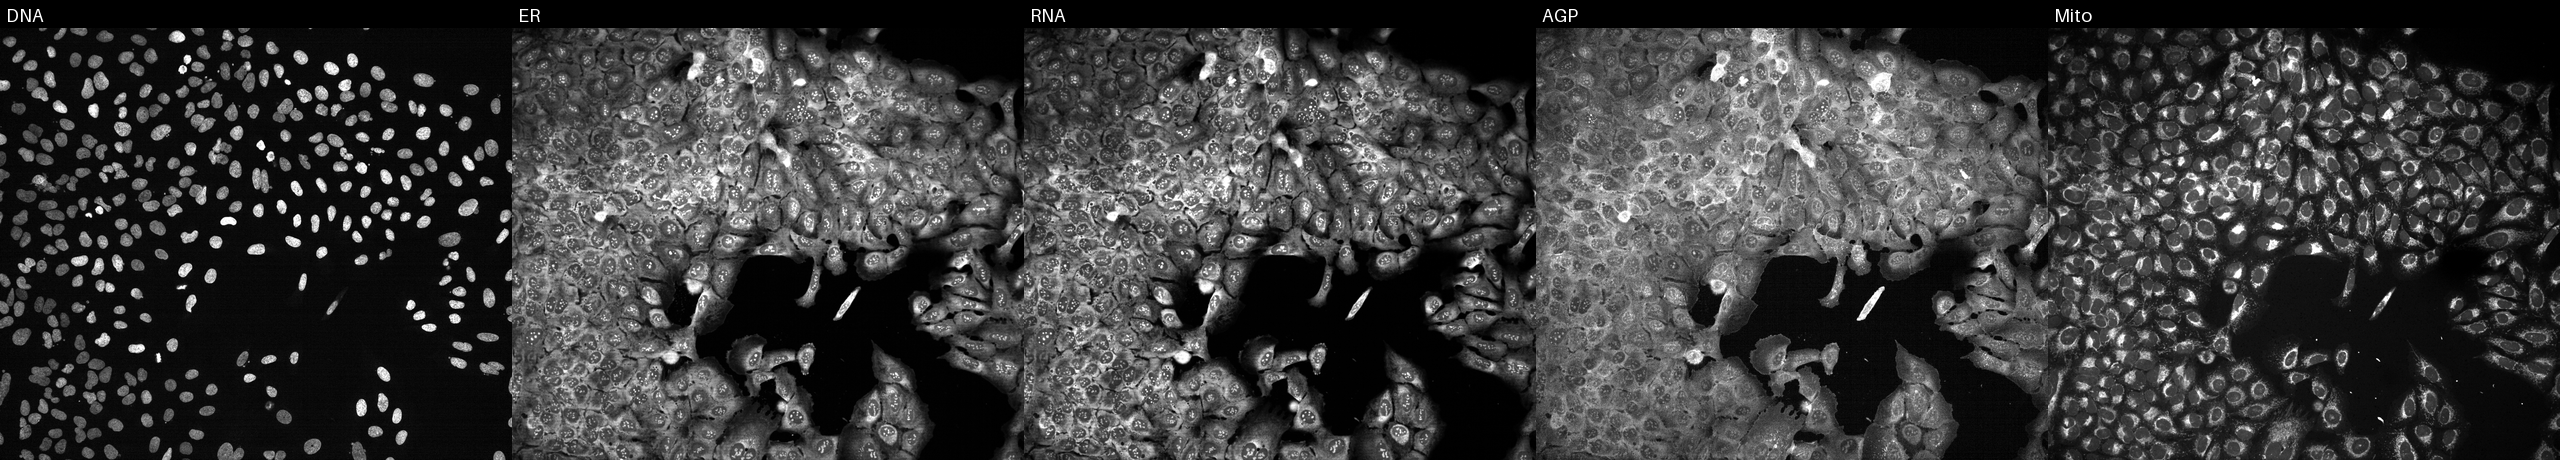
JUMP Cell Painting — CRISPR plate. U2OS cells CRISPR-edited to disrupt NECTIN4 (JUMP id JCP2022_804502). Panels show, left to right, DNA, ER, RNA, AGP, and Mito.